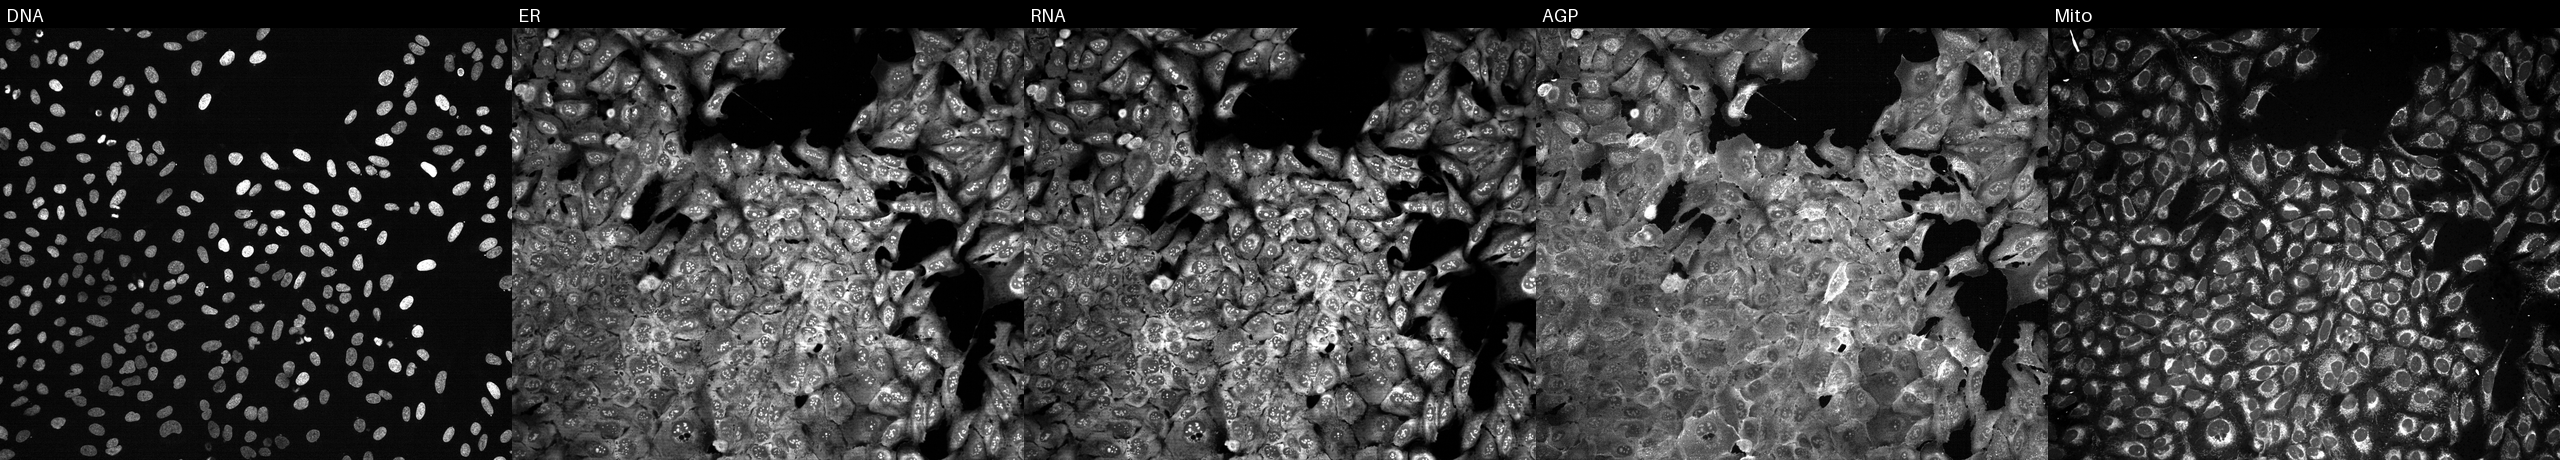
JUMP Cell Painting — CRISPR plate. U2OS cells following CRISPR knockout of TNPO1 (JUMP id JCP2022_807186). Channels (left→right): DNA (nuclei); ER (endoplasmic reticulum); RNA (nucleoli and cytoplasmic RNA); AGP (actin cytoskeleton, Golgi, and plasma membrane); Mito (mitochondria). Source 13, plate CP-CC9-R3-01, well K10.